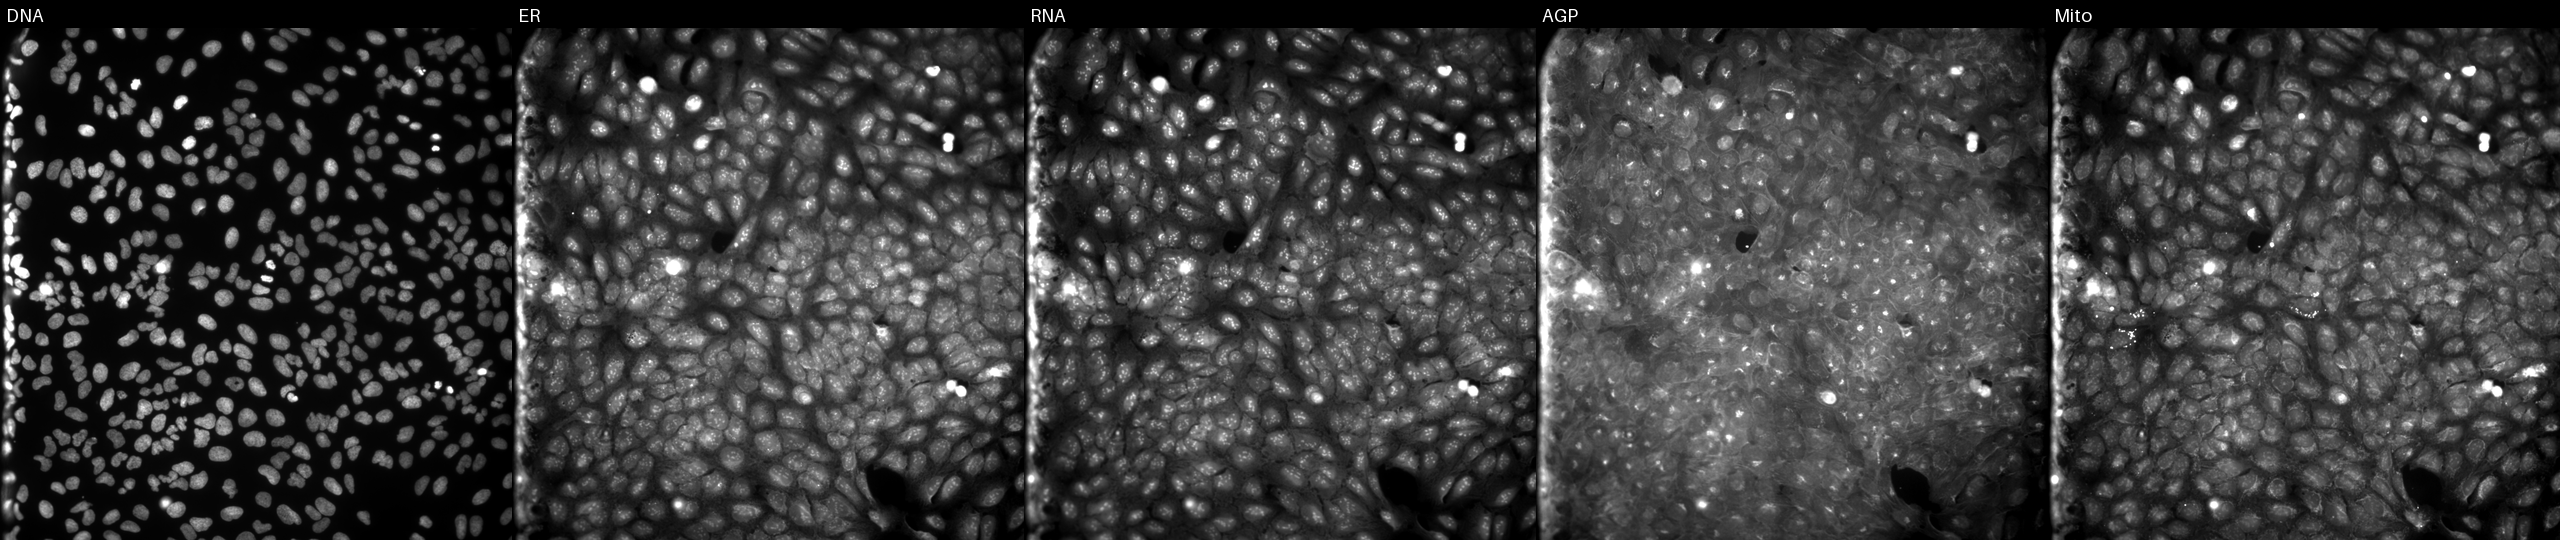
U2OS cells, Cell Painting assay, exposed to a small-molecule compound (InChIKey FSLCVBMZDHZDKO-UHFFFAOYSA-N). Panels show, left to right, Hoechst 33342, concanavalin A, SYTO 14, phalloidin and WGA, MitoTracker. Each panel is percentile-stretched 16-bit fluorescence. Source 9, plate GR00003382, well V10.